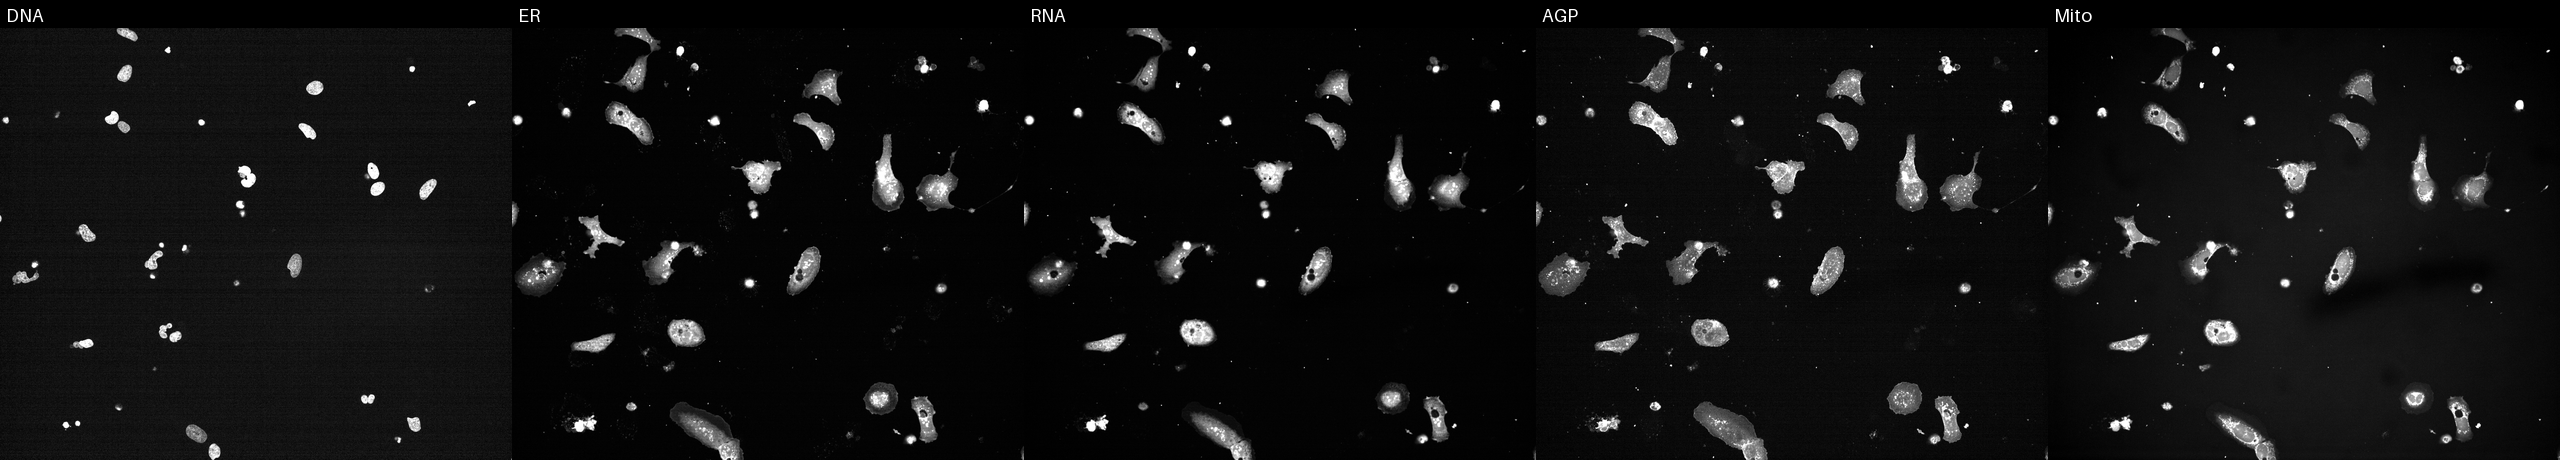
Five-channel Cell Painting image of U2OS cells treated with a small-molecule compound (InChIKey CWHUFRVAEUJCEF-UHFFFAOYSA-N). Panels show, left to right, DNA, ER, RNA, AGP, and Mito.